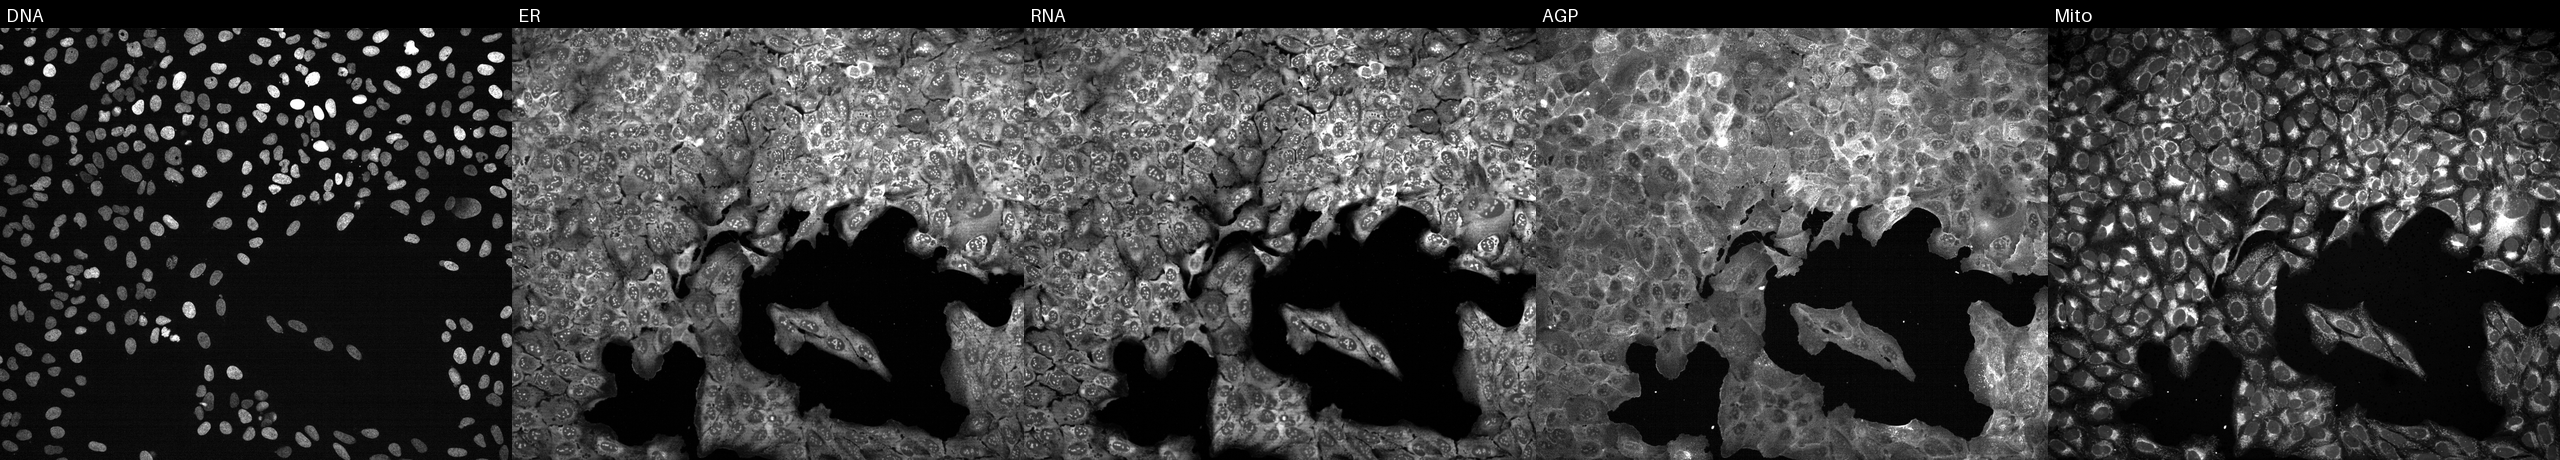
JUMP Cell Painting — CRISPR plate. U2OS cells CRISPR-edited to disrupt PADI4. The five panels, left to right, show DNA (nuclei); ER (endoplasmic reticulum); RNA (nucleoli and cytoplasmic RNA); AGP (actin cytoskeleton, Golgi, and plasma membrane); Mito (mitochondria).